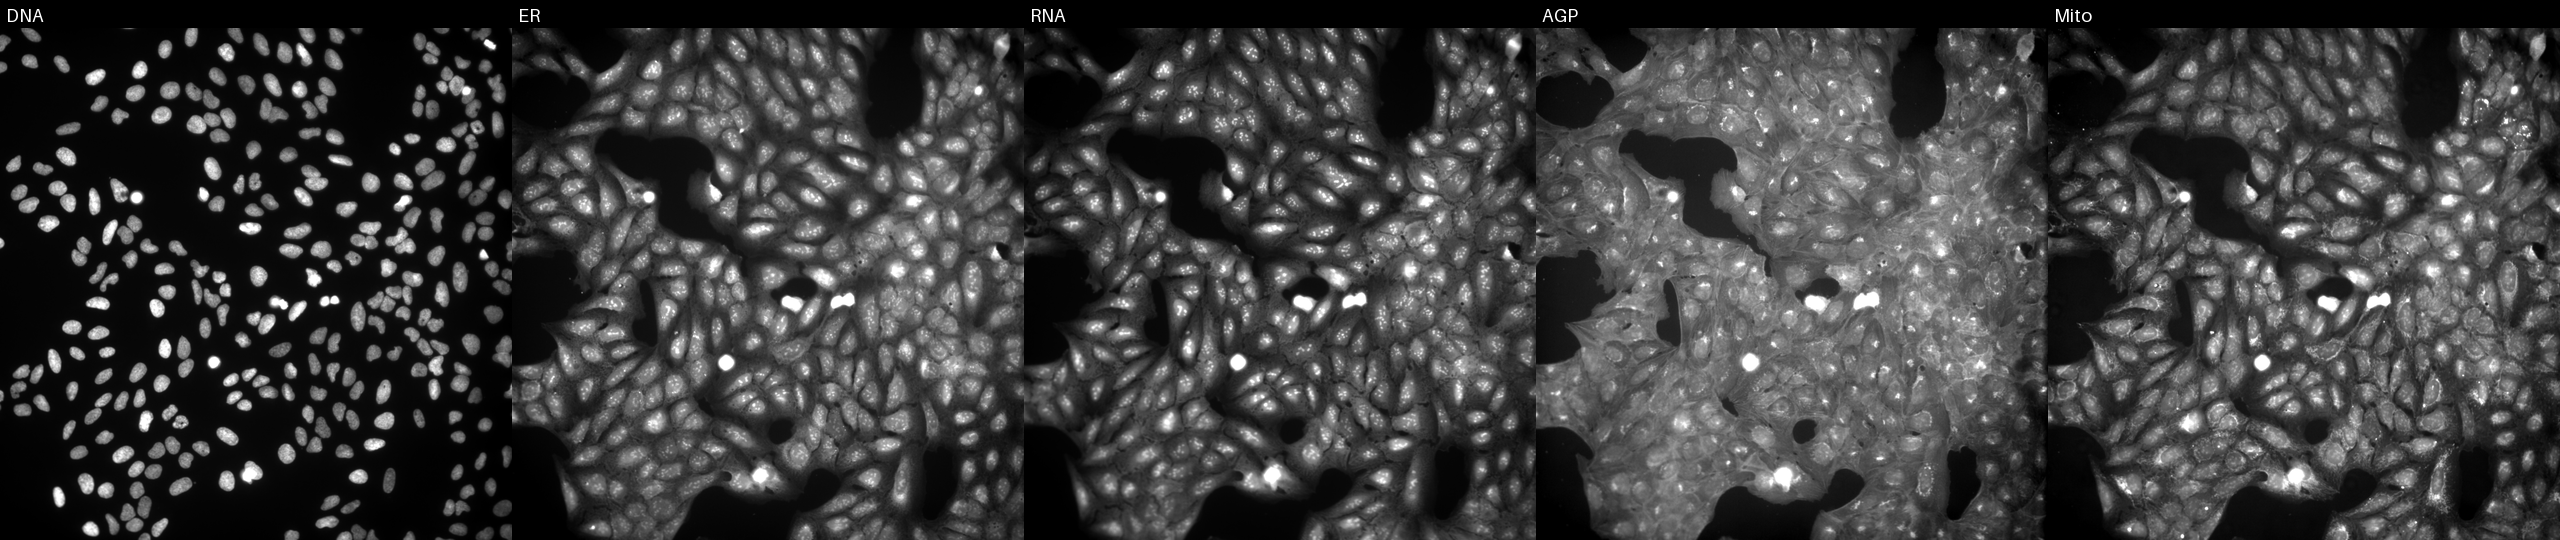
Five-channel Cell Painting image of U2OS cells treated with a small-molecule compound (InChIKey IRGLIKJNXJNKEA-UHFFFAOYSA-N) (JUMP id JCP2022_036897). Panels show, left to right, DNA, ER, RNA, AGP, and Mito. Source 9, plate GR00003382, well X19.